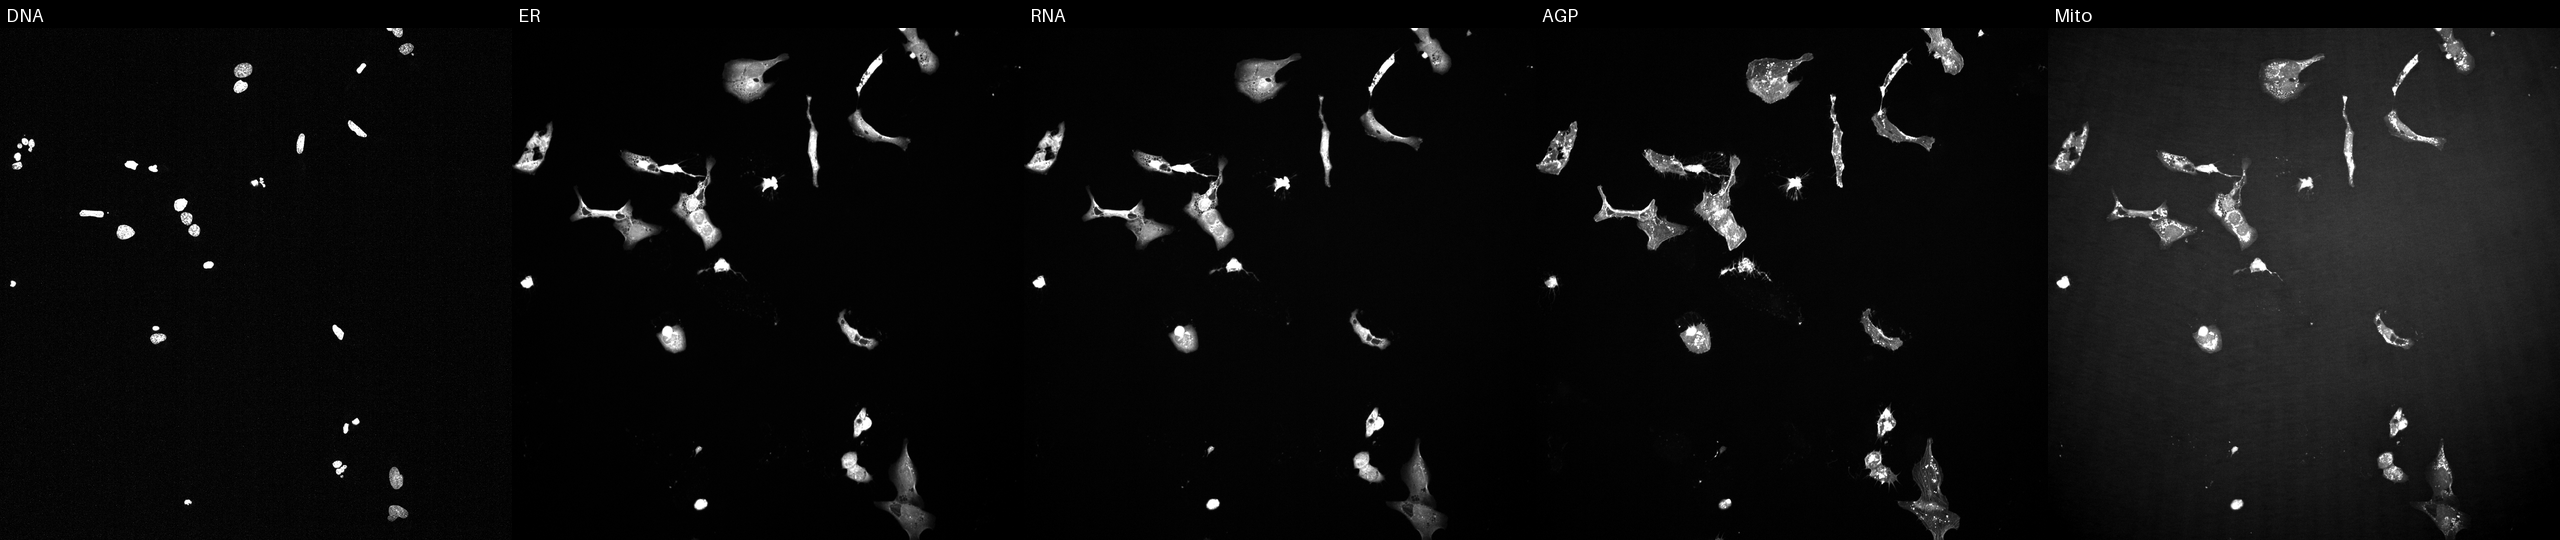
Five-channel Cell Painting image of U2OS cells perturbed with a small-molecule compound (InChIKey PHXJVRSECIGDHY-UHFFFAOYSA-N). Panels show, left to right, DNA, ER, RNA, AGP, and Mito.